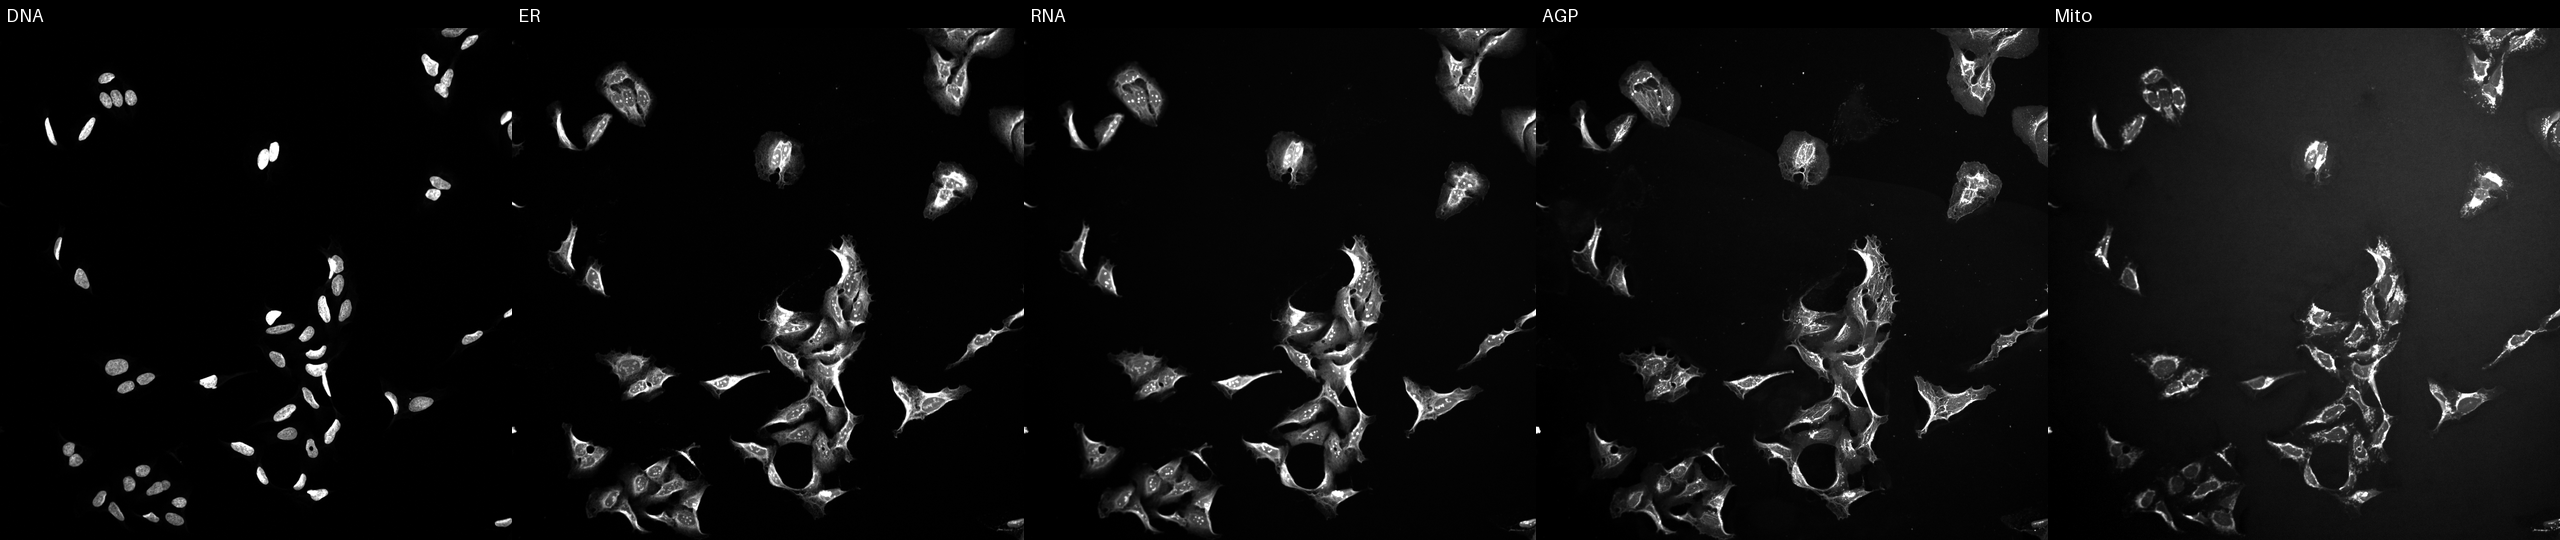
Five-channel Cell Painting image of U2OS cells perturbed with a small-molecule compound (JUMP id JCP2022_102083). The five panels, left to right, show DNA, ER, RNA, AGP, and Mito.